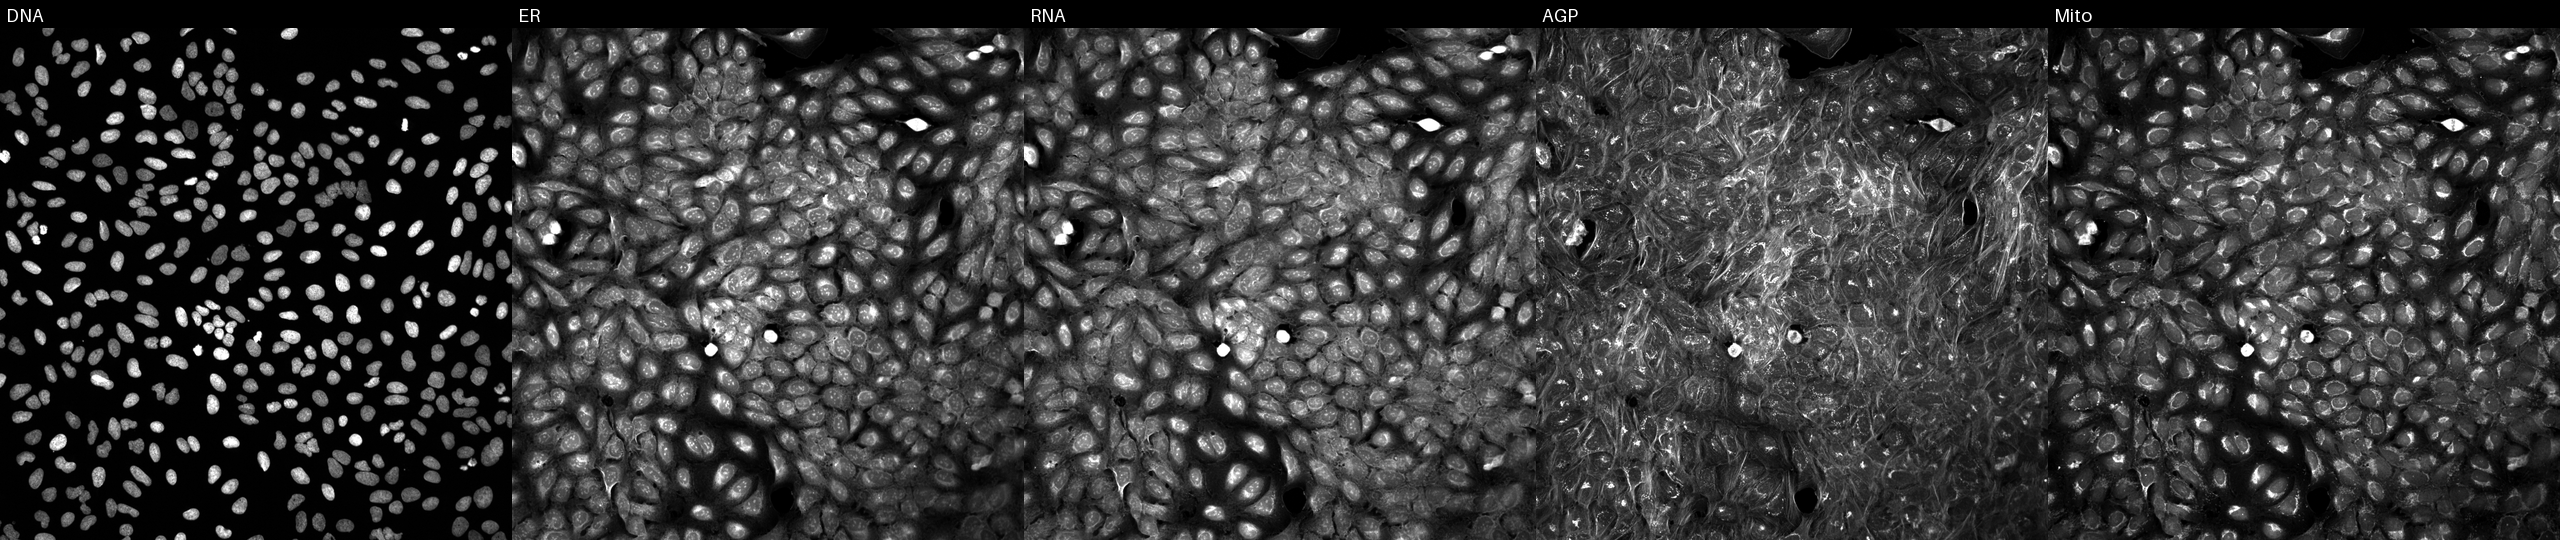
Panels show, left to right, Hoechst 33342, concanavalin A, SYTO 14, phalloidin and WGA, MitoTracker. U2OS osteosarcoma cells perturbed with a small-molecule compound (InChIKey RNQQVLYCJZQXHV-UHFFFAOYSA-N) (JUMP id JCP2022_079553). Cell Painting assay, JUMP-CP dataset. Source 5, plate APTJUM106, well A22.